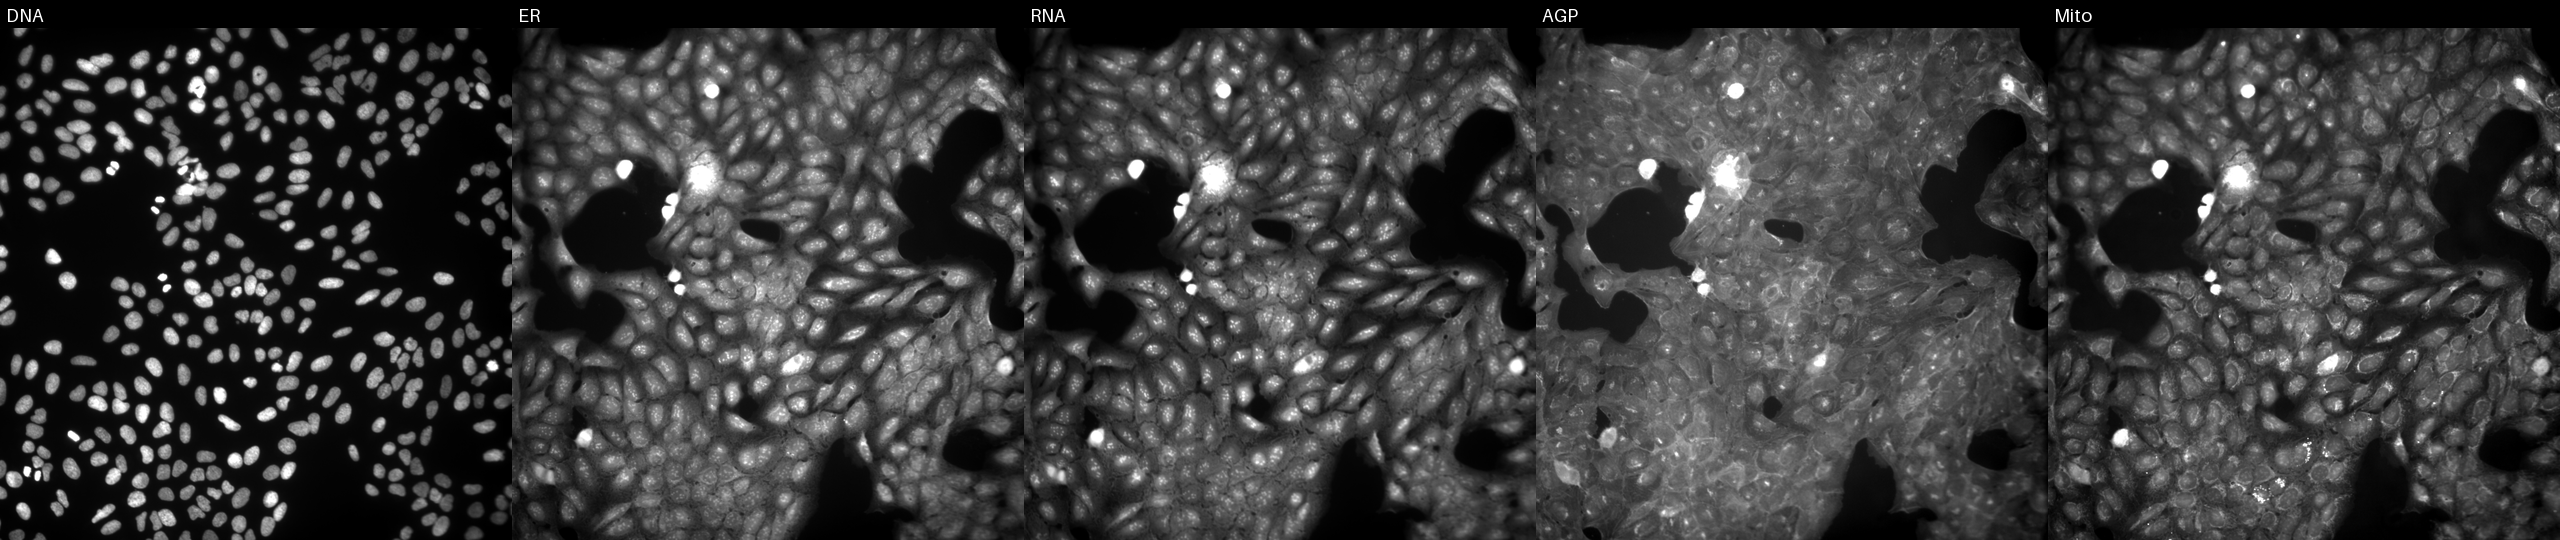
JUMP Cell Painting — COMPOUND plate. U2OS cells perturbed with a small-molecule compound (InChIKey SWQBUISJAVRRGD-UHFFFAOYSA-N). Panels show, left to right, Hoechst 33342, concanavalin A, SYTO 14, phalloidin and WGA, MitoTracker.